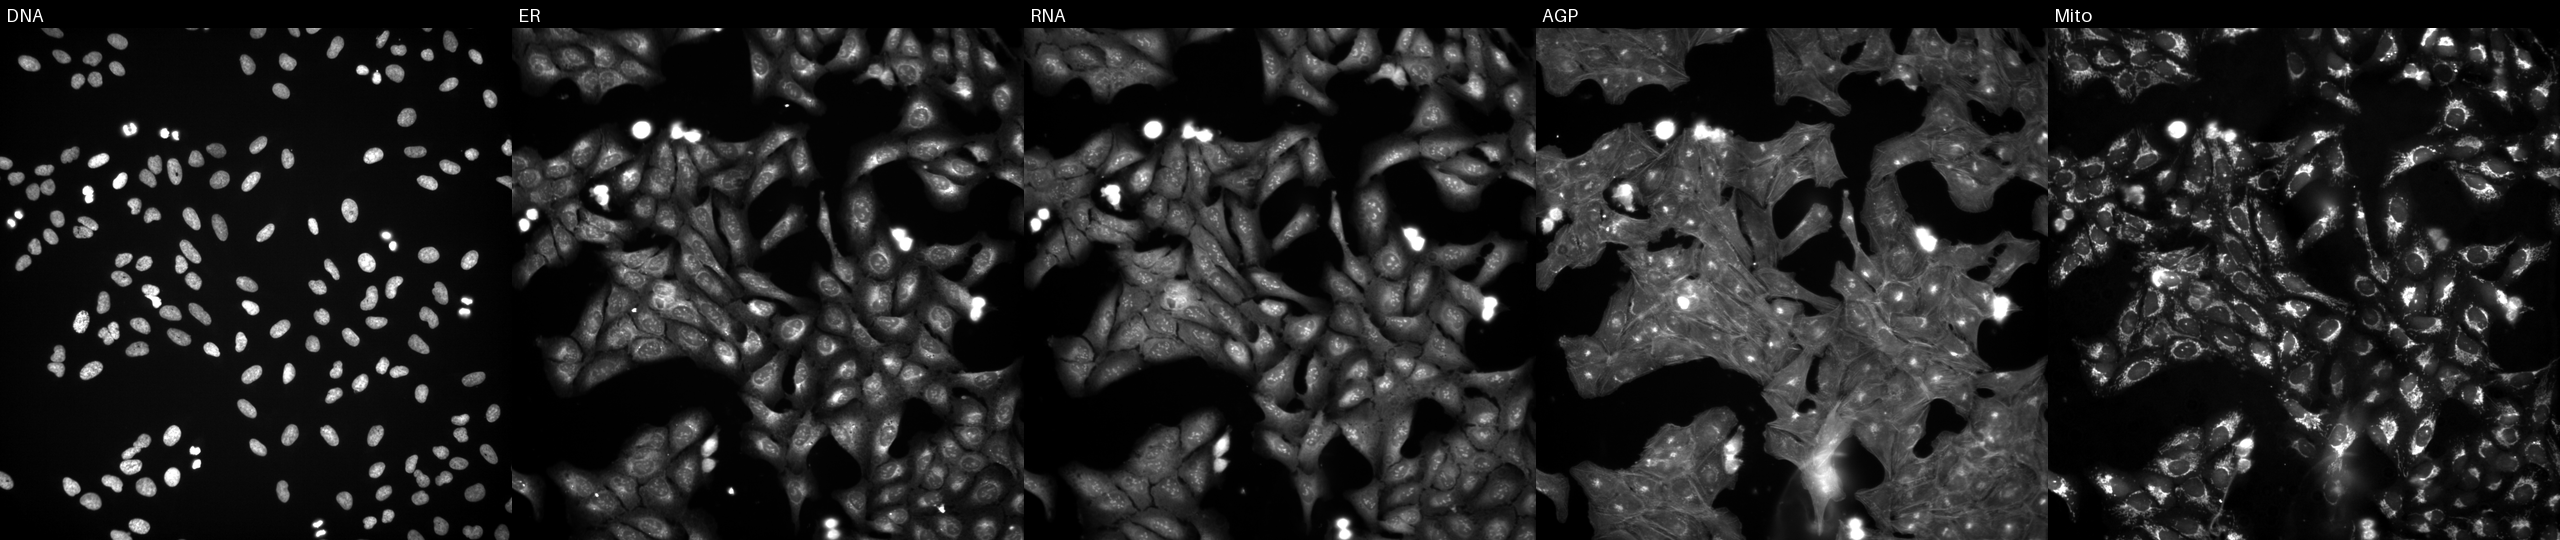
Five-channel Cell Painting image of U2OS cells perturbed with a small-molecule compound (InChIKey HBUBKKRHXORPQB-UHFFFAOYSA-N) [SMILES: N=c1[nH]c(F)nc2c1ncn2C1OC(CO)C(O)C1O] (JUMP id JCP2022_029186). Channels (left→right): DNA (nuclei); ER (endoplasmic reticulum); RNA (nucleoli and cytoplasmic RNA); AGP (actin cytoskeleton, Golgi, and plasma membrane); Mito (mitochondria). Source 3, plate JCPQC053, well I23.